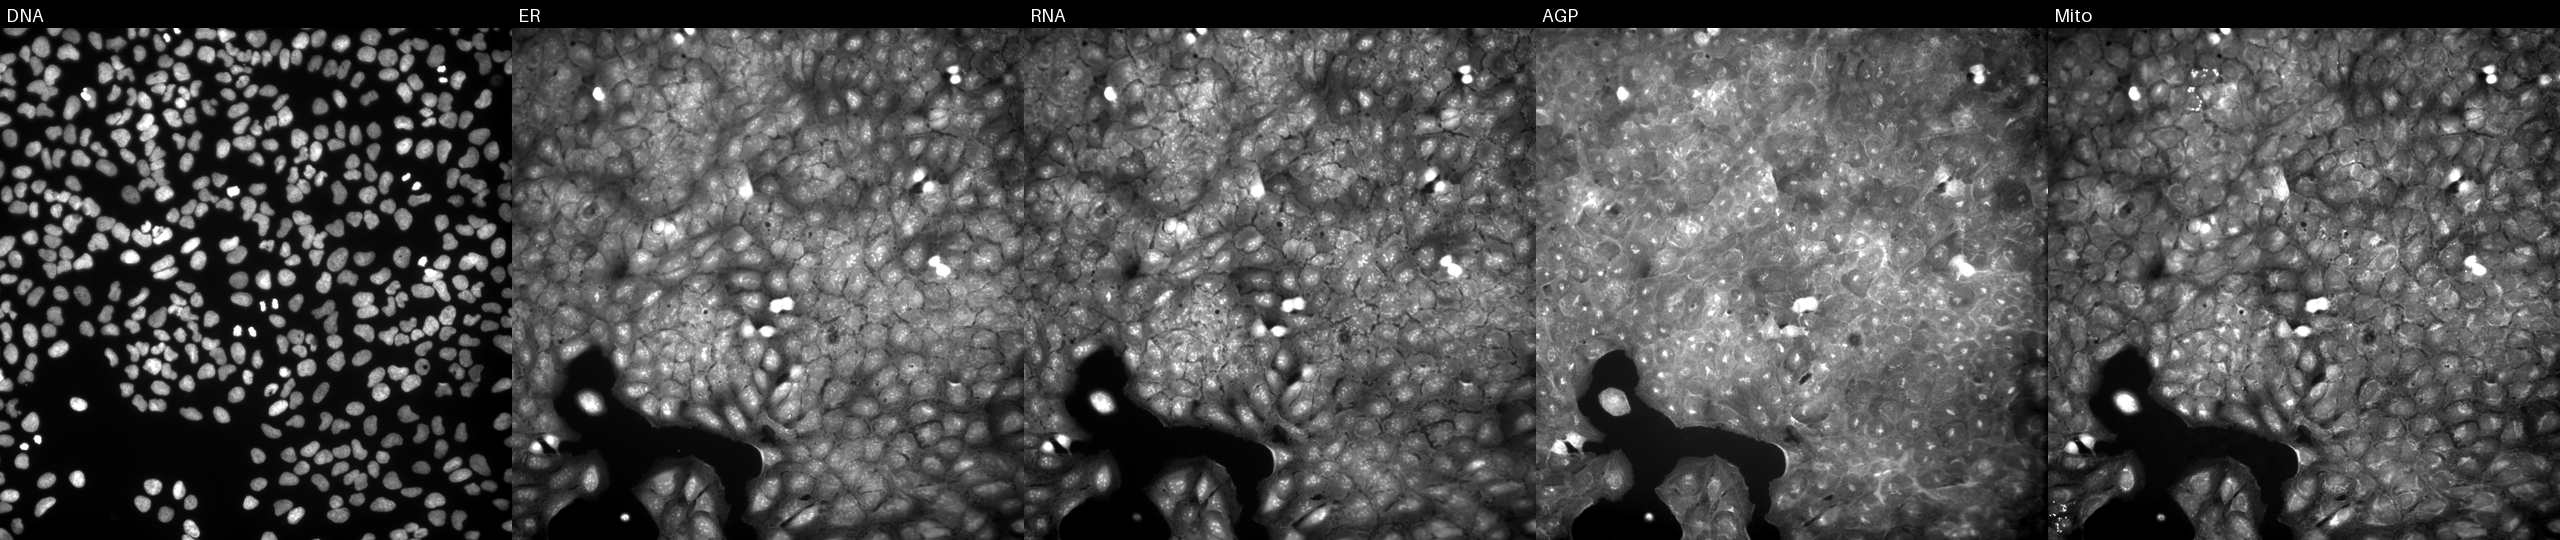
U2OS cells, Cell Painting assay, perturbed with a small-molecule compound (InChIKey MMOCKXXDRATQLQ-UHFFFAOYSA-N) (JUMP id JCP2022_055108). The five panels, left to right, show DNA, ER, RNA, AGP, and Mito. Each panel is percentile-stretched 16-bit fluorescence. Source 9, plate GR00003381, well P40.